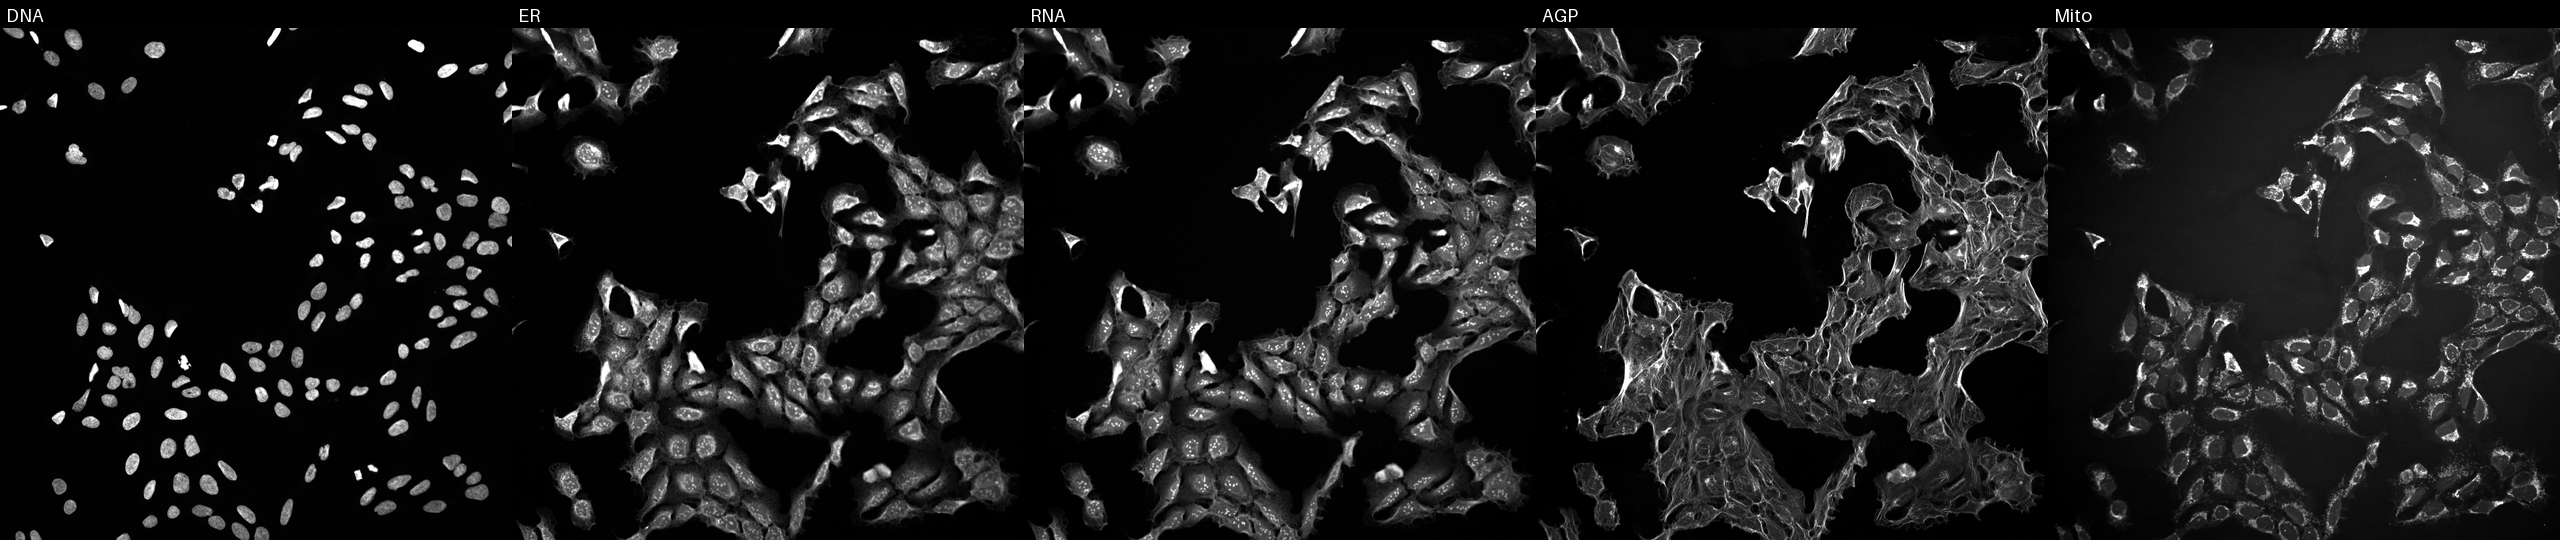
U2OS cells, Cell Painting assay, exposed to a small-molecule compound. From left to right: DNA (nuclei); ER (endoplasmic reticulum); RNA (nucleoli and cytoplasmic RNA); AGP (actin cytoskeleton, Golgi, and plasma membrane); Mito (mitochondria). Each panel is percentile-stretched 16-bit fluorescence. Source 10, plate Dest210726-160150, well O16.